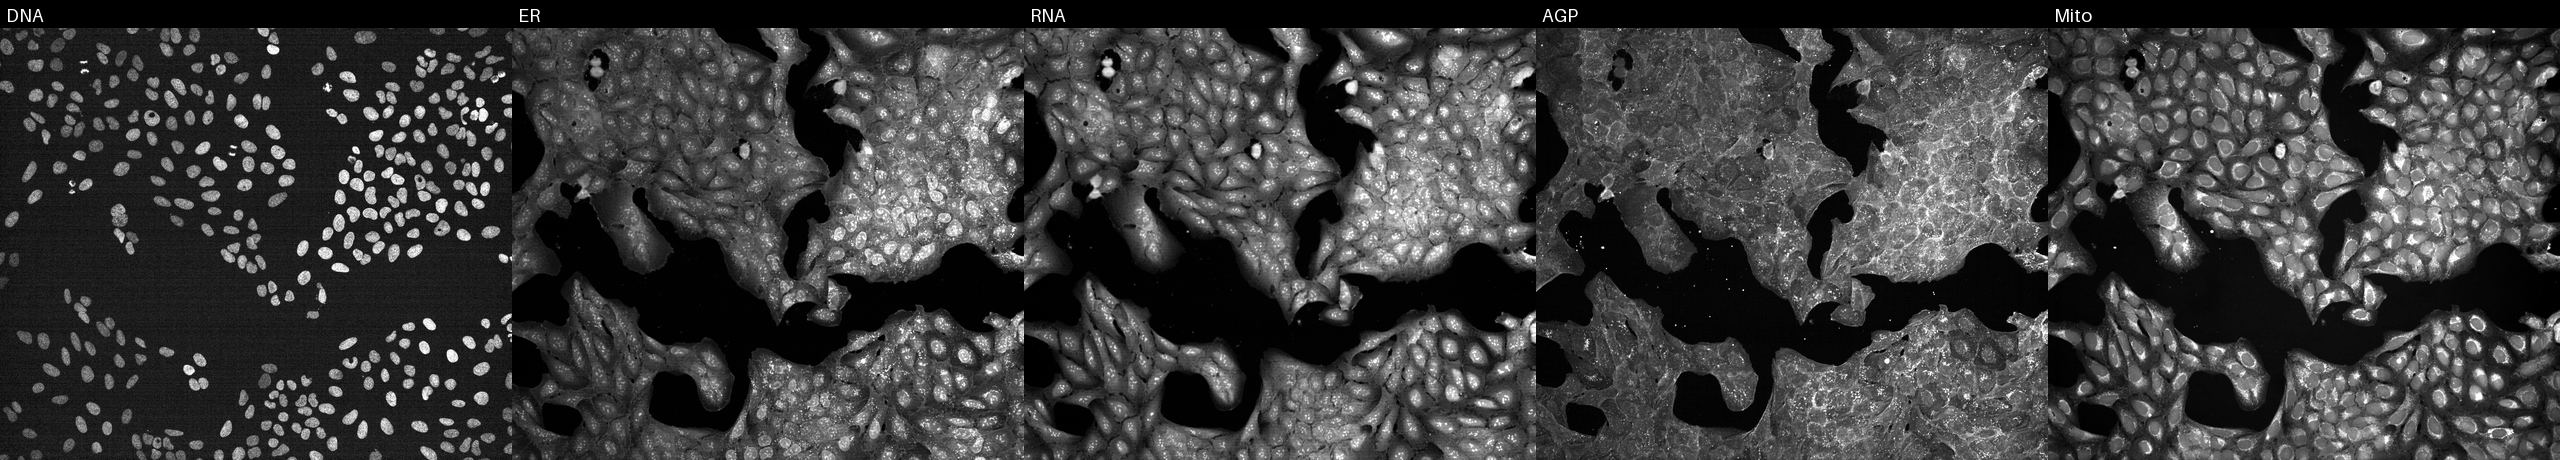
This image strip shows the five Cell Painting channels for a single field of U2OS cells treated with a small-molecule compound (InChIKey UIEATEWHFDRYRU-UHFFFAOYSA-N) (JUMP id JCP2022_089383). From left to right: Hoechst 33342, concanavalin A, SYTO 14, phalloidin and WGA, MitoTracker.